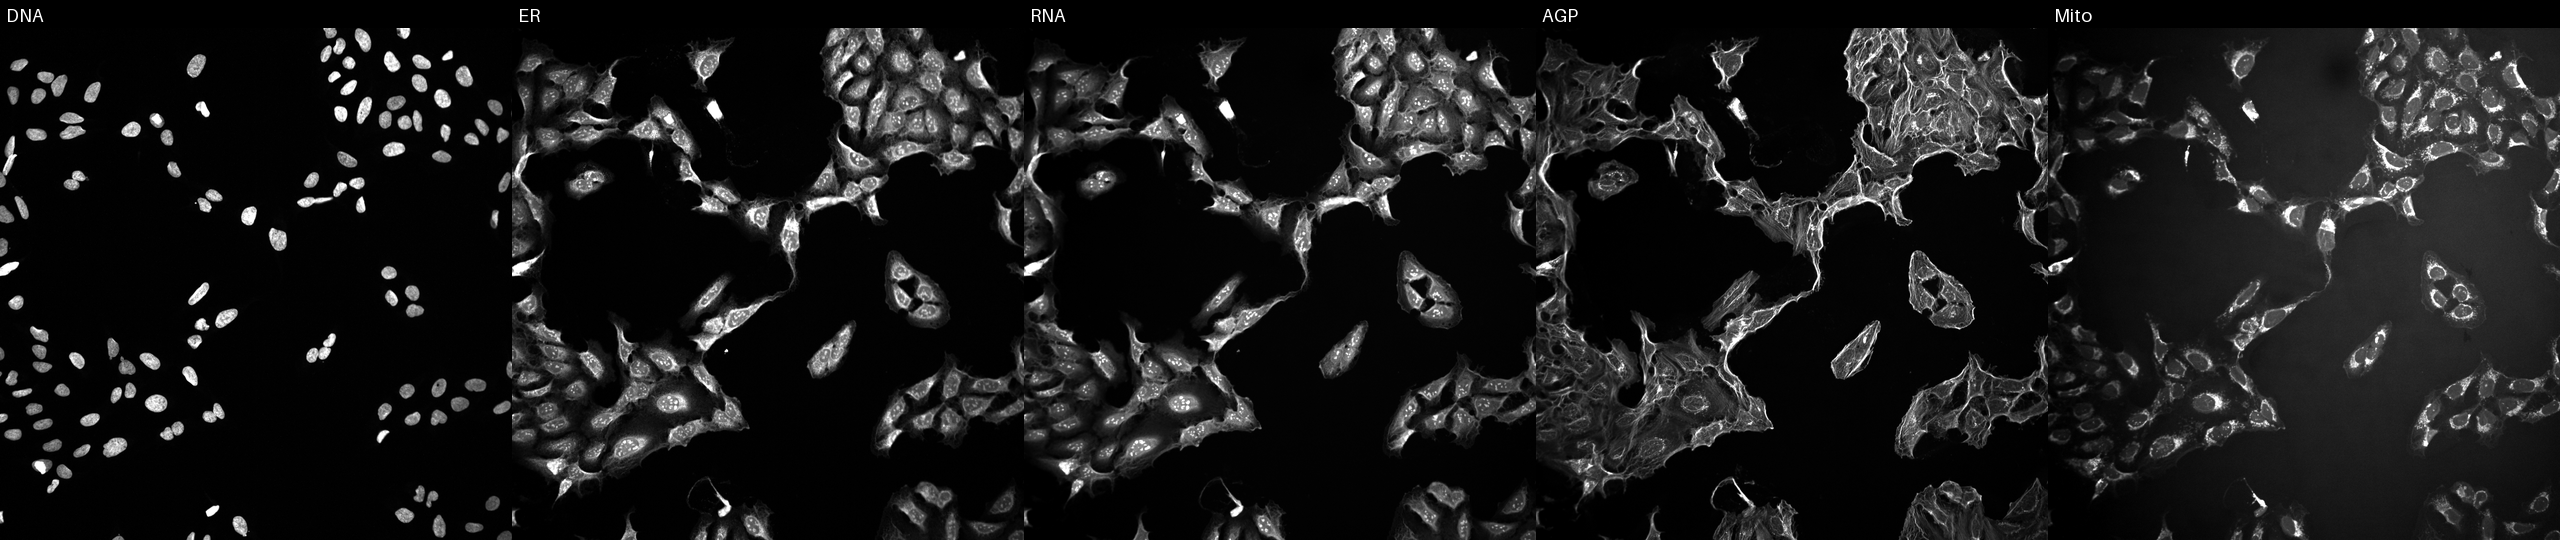
High-content fluorescence microscopy (Cell Painting). Cell line: U2OS. Perturbation: exposed to a small-molecule compound [SMILES: CN(C(=O)c1ccc(F)cc1C(F)(F)F)C1CCN(c2nnc(-c3ccnn3C)c3ccccc23)CC1] (JUMP id JCP2022_086505). From left to right: DNA (nuclei); ER (endoplasmic reticulum); RNA (nucleoli and cytoplasmic RNA); AGP (actin cytoskeleton, Golgi, and plasma membrane); Mito (mitochondria). Source 10, plate Dest210726-160150, well N22.